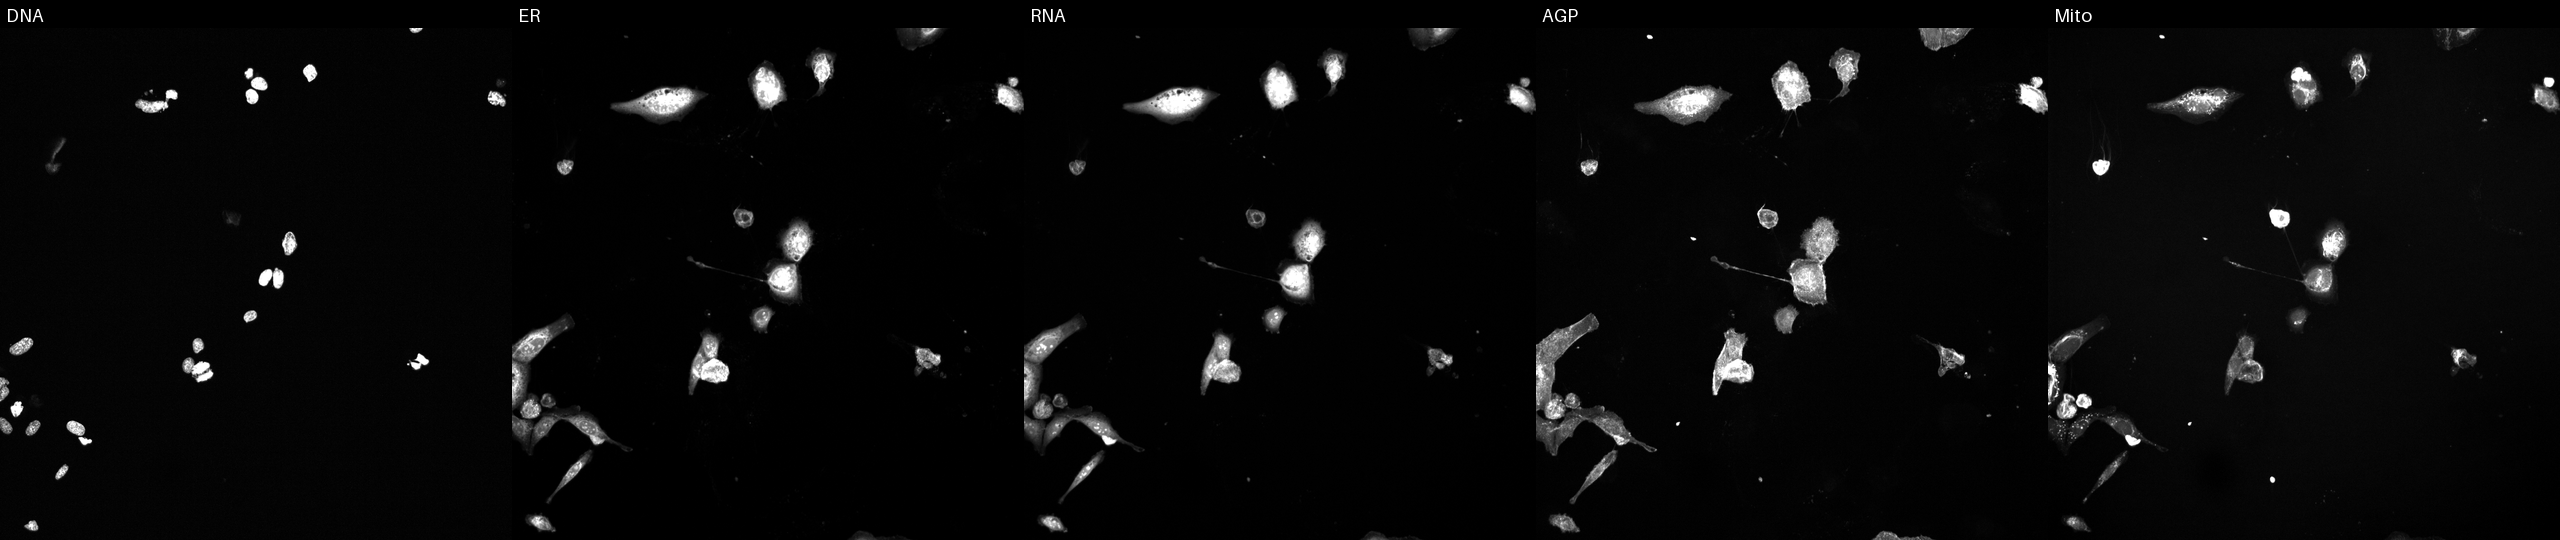
Five-channel Cell Painting image of U2OS cells perturbed with a small-molecule compound (InChIKey UEVQZQBHCRFJRI-UHFFFAOYSA-N) (JUMP id JCP2022_088751). Channels (left→right): DNA, ER, RNA, AGP, and Mito. Source 6, plate 110000293082, well A18.